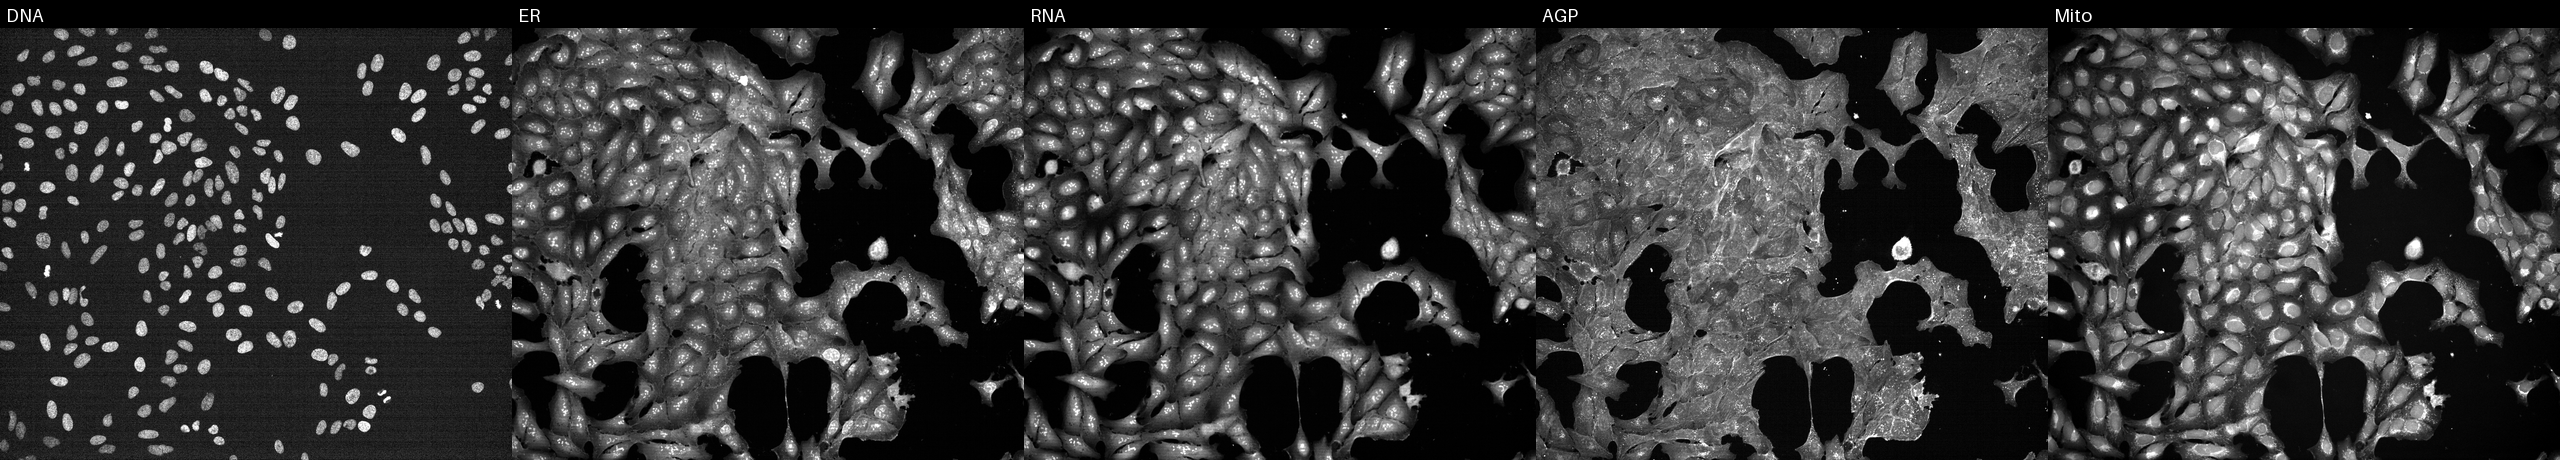
JUMP Cell Painting — TARGET2 plate. U2OS cells treated with a small-molecule compound (InChIKey LGEQQWMQCRIYKG-UHFFFAOYSA-N). Panels show, left to right, DNA (nuclei); ER (endoplasmic reticulum); RNA (nucleoli and cytoplasmic RNA); AGP (actin cytoskeleton, Golgi, and plasma membrane); Mito (mitochondria). Source 7, plate CP1-SC1-25, well I12.